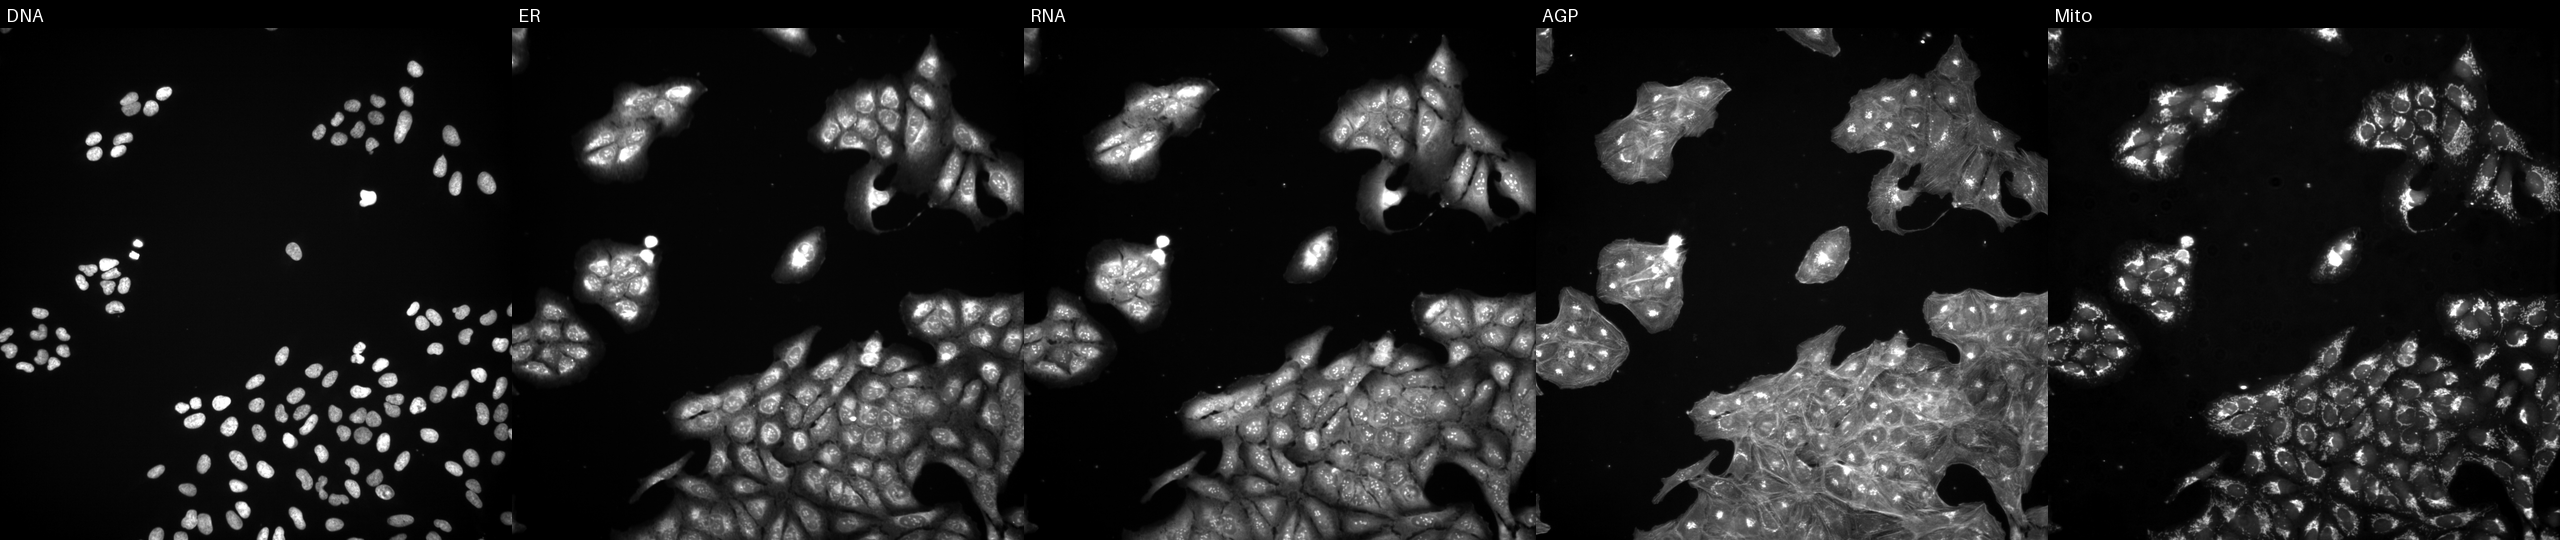
This image strip shows the five Cell Painting channels for a single field of U2OS cells treated with a small-molecule compound (JUMP id JCP2022_029858). From left to right: DNA, ER, RNA, AGP, and Mito.